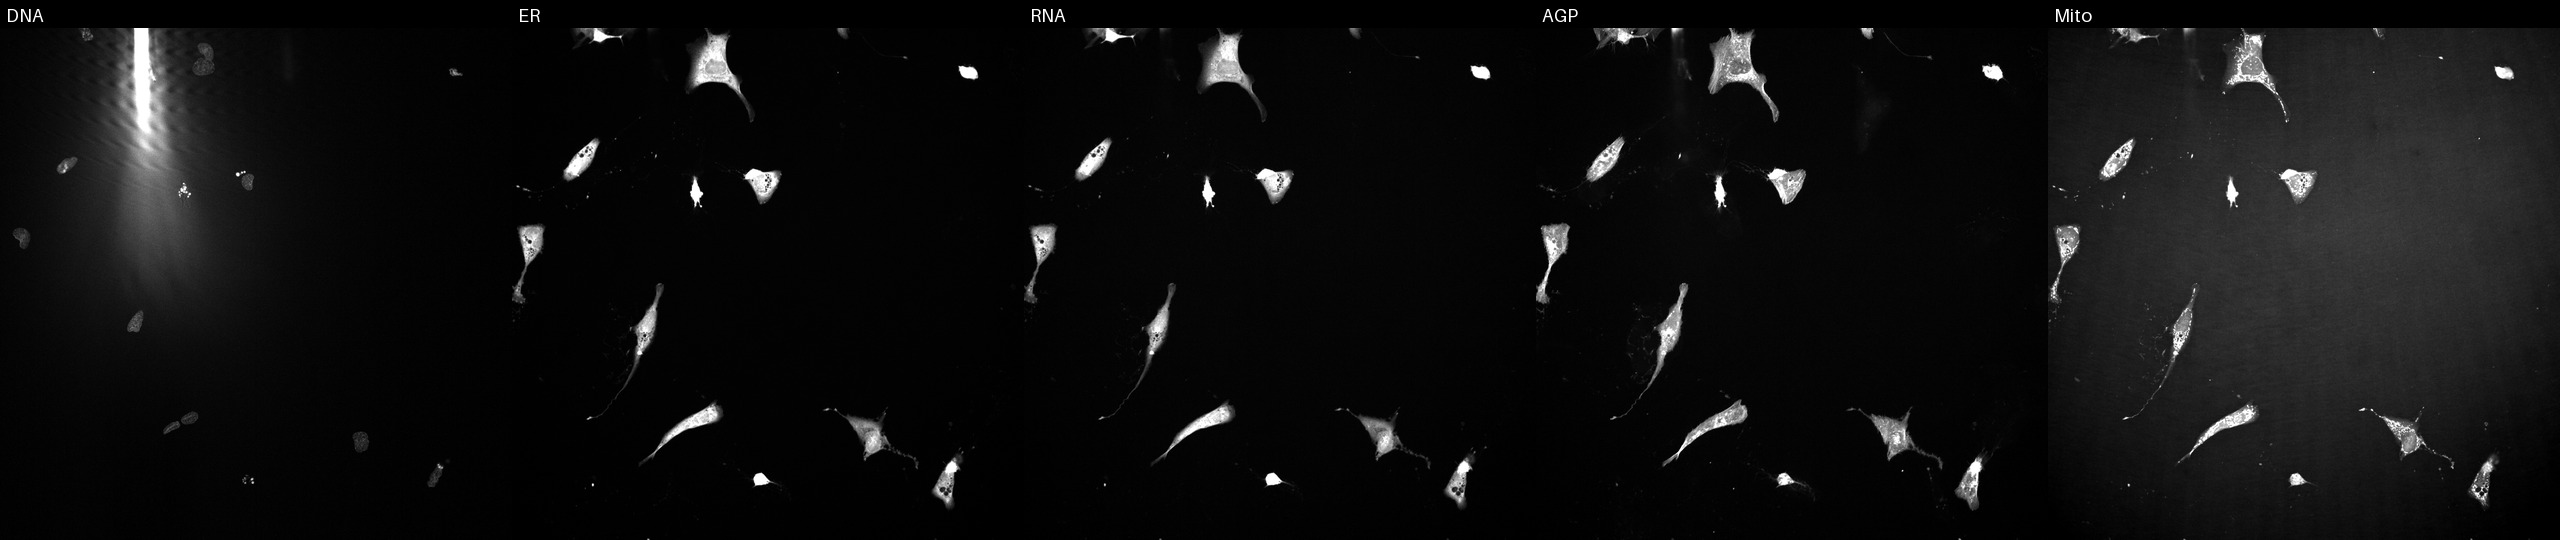
JUMP Cell Painting — TARGET2 plate. U2OS cells exposed to a small-molecule compound (JUMP id JCP2022_096865). Channels (left→right): Hoechst 33342, concanavalin A, SYTO 14, phalloidin and WGA, MitoTracker.